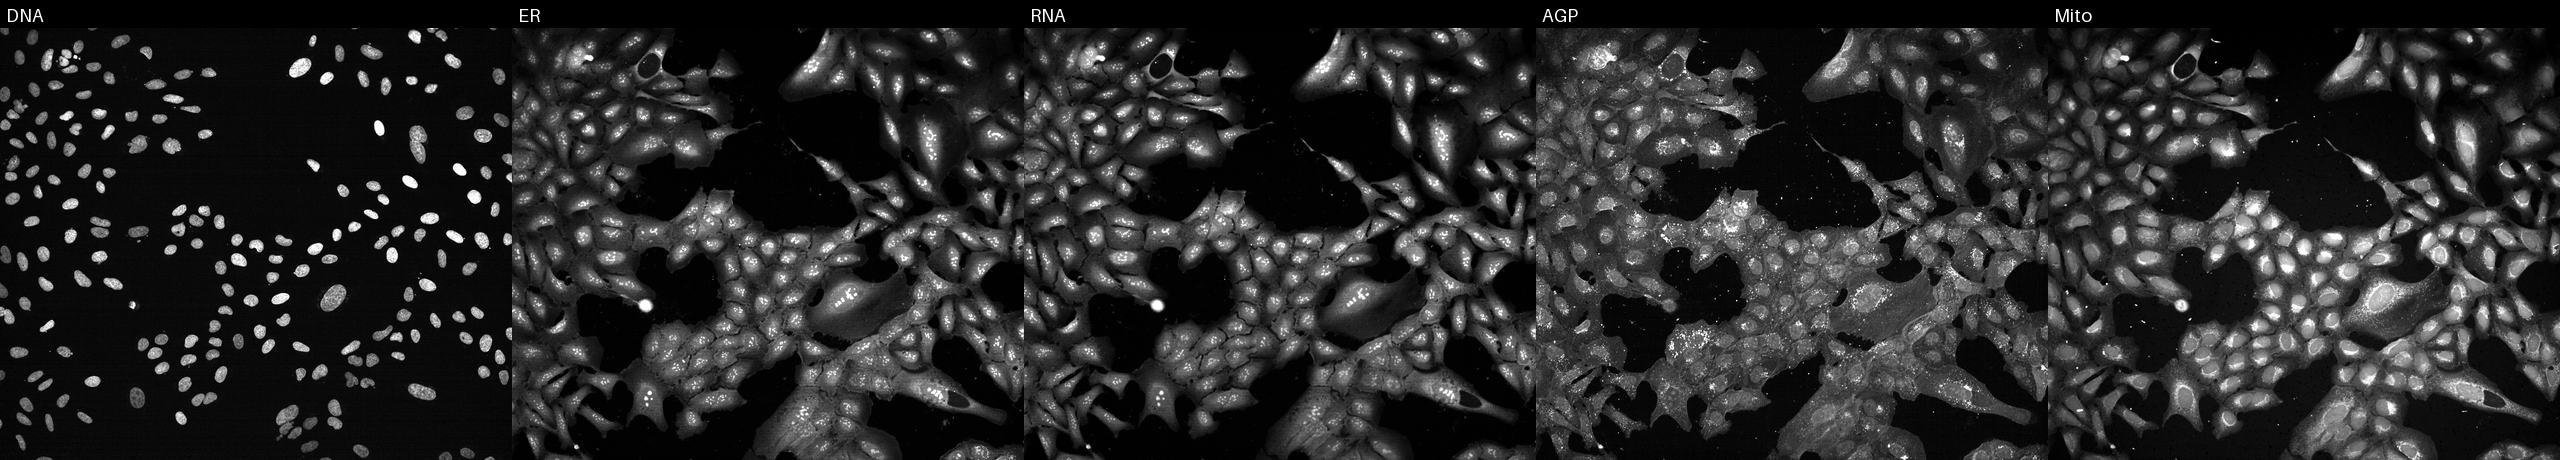
U2OS cells, Cell Painting assay, following CRISPR knockout of FANCC. From left to right: DNA, ER, RNA, AGP, and Mito. Each panel is percentile-stretched 16-bit fluorescence.